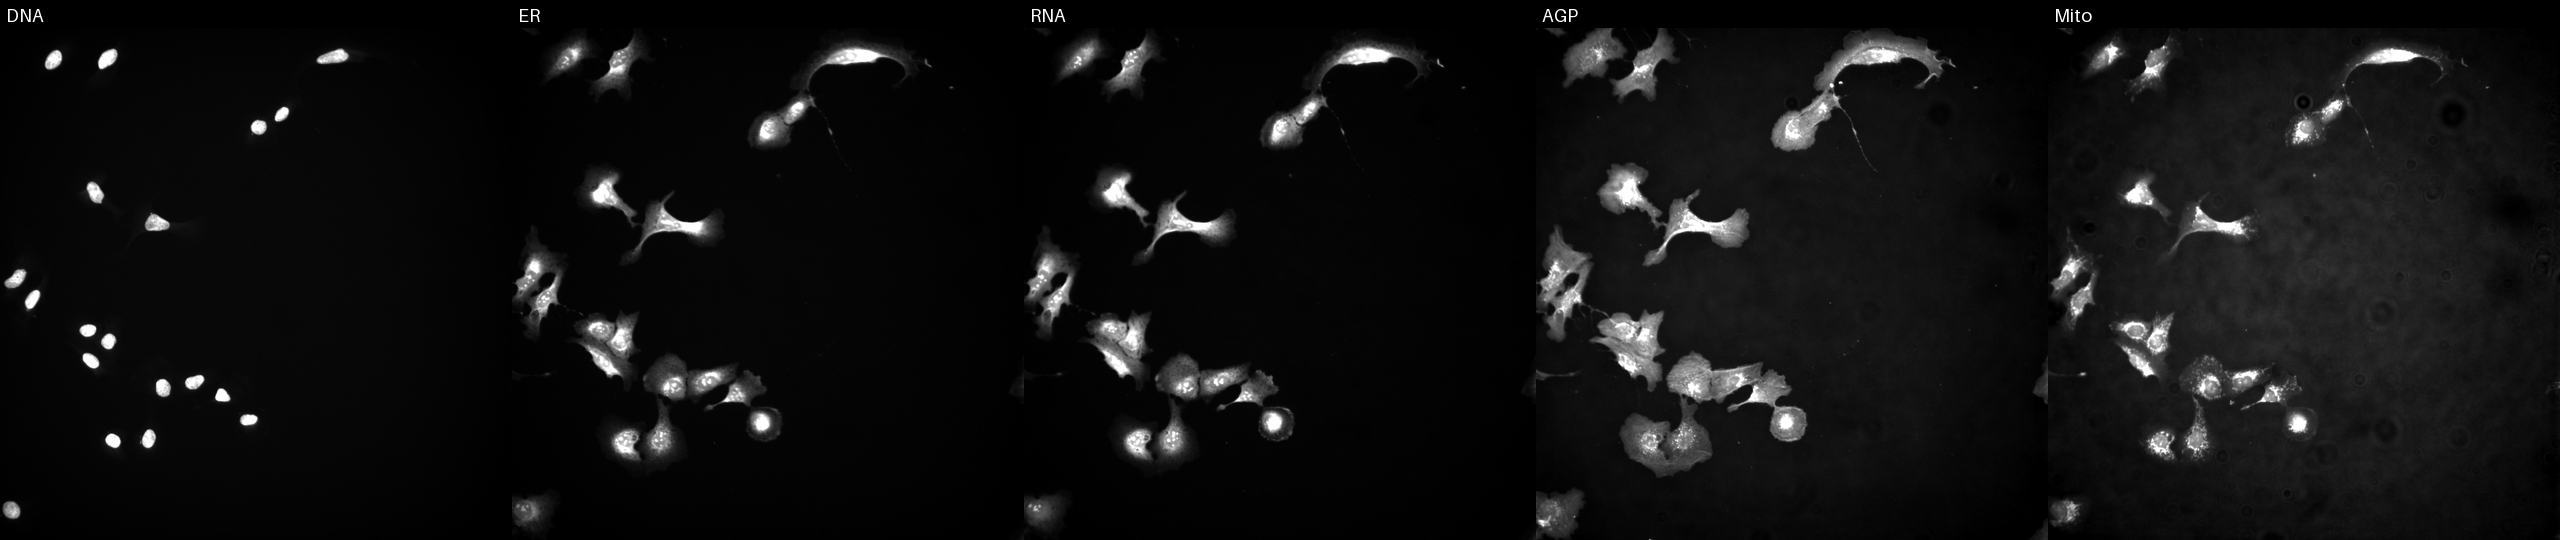
Five-channel Cell Painting image of U2OS cells overexpressing PANK3 via ORF transduction. From left to right: DNA (nuclei); ER (endoplasmic reticulum); RNA (nucleoli and cytoplasmic RNA); AGP (actin cytoskeleton, Golgi, and plasma membrane); Mito (mitochondria). Source 4, plate BR00123945, well K23.